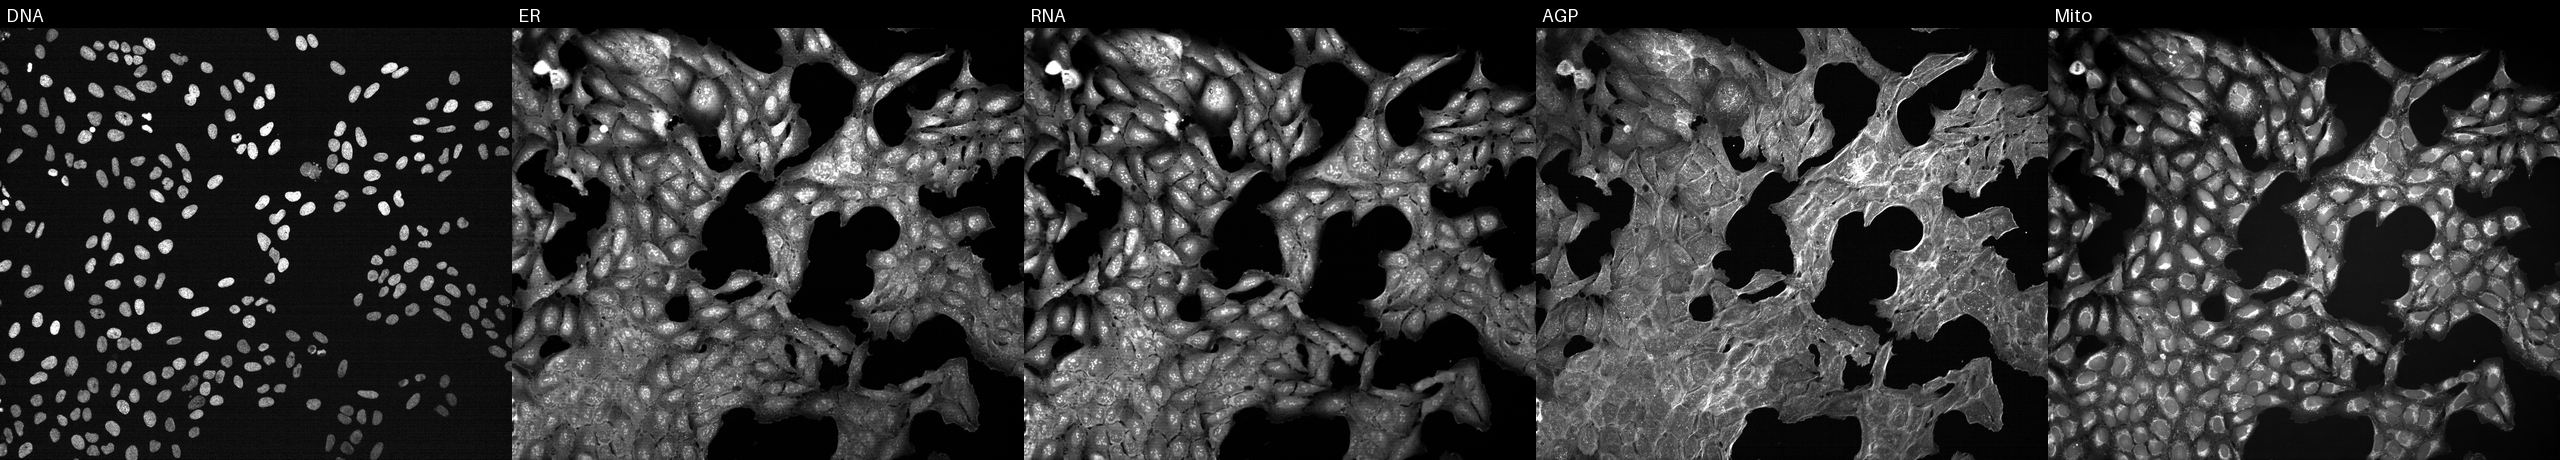
U2OS cells, Cell Painting assay, treated with a small-molecule compound (InChIKey HWHLPVGTWGOCJO-UHFFFAOYSA-N) (JUMP id JCP2022_033012). The five panels, left to right, show Hoechst 33342, concanavalin A, SYTO 14, phalloidin and WGA, MitoTracker. Each panel is percentile-stretched 16-bit fluorescence. Source 7, plate CP3-SC1-25, well O20.